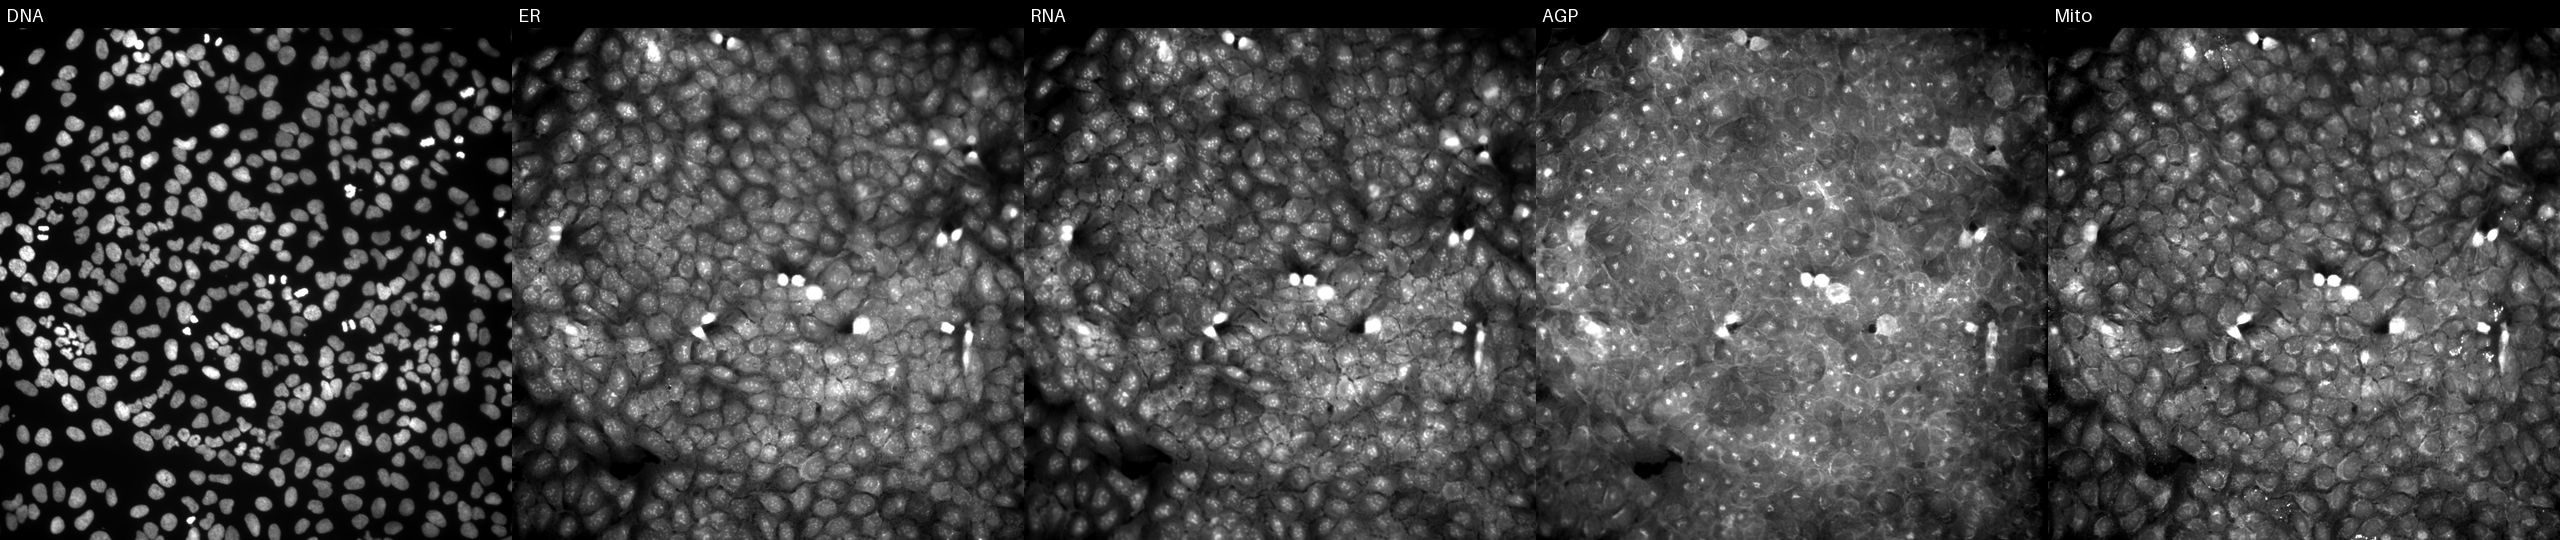
U2OS cells, Cell Painting assay, exposed to a small-molecule compound (InChIKey UHXLINUKVITOMI-UHFFFAOYSA-N) [SMILES: COc1ccc(N(CC(=O)NCc2ccco2)S(=O)(=O)c2ccc(OC)c(OC)c2)cc1] (JUMP id JCP2022_089340). From left to right: DNA, ER, RNA, AGP, and Mito. Each panel is percentile-stretched 16-bit fluorescence. Source 9, plate GR00003382, well X20.